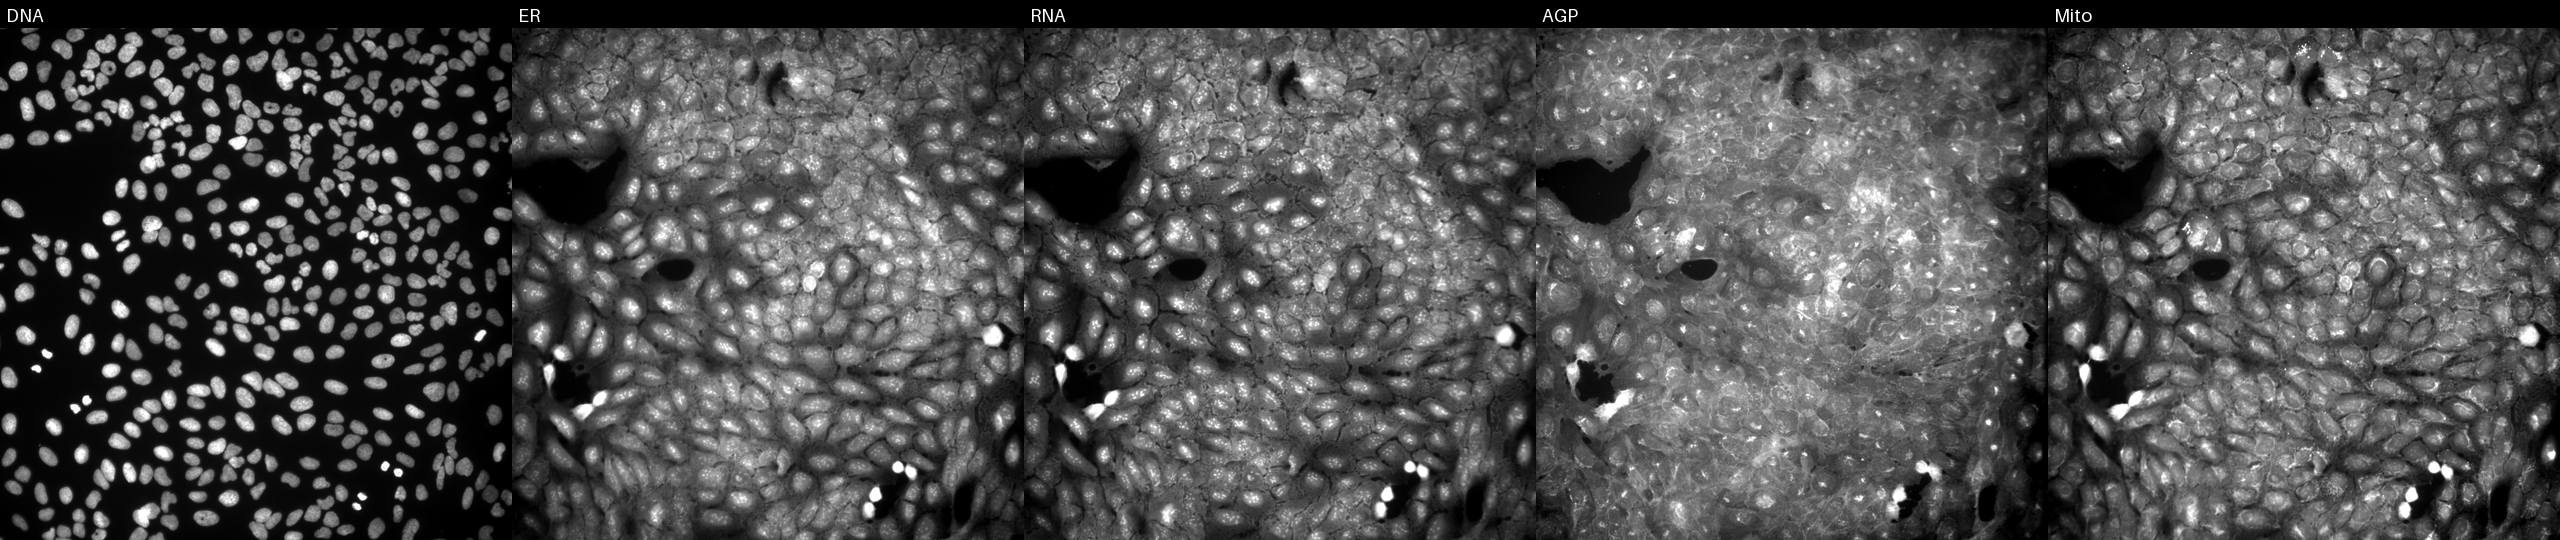
Panels show, left to right, DNA (nuclei); ER (endoplasmic reticulum); RNA (nucleoli and cytoplasmic RNA); AGP (actin cytoskeleton, Golgi, and plasma membrane); Mito (mitochondria). U2OS osteosarcoma cells perturbed with a small-molecule compound (InChIKey ZKMFIOCLFNQKNP-UHFFFAOYSA-N) (JUMP id JCP2022_113910). Cell Painting assay, JUMP-CP dataset. Source 9, plate GR00003381, well E40.